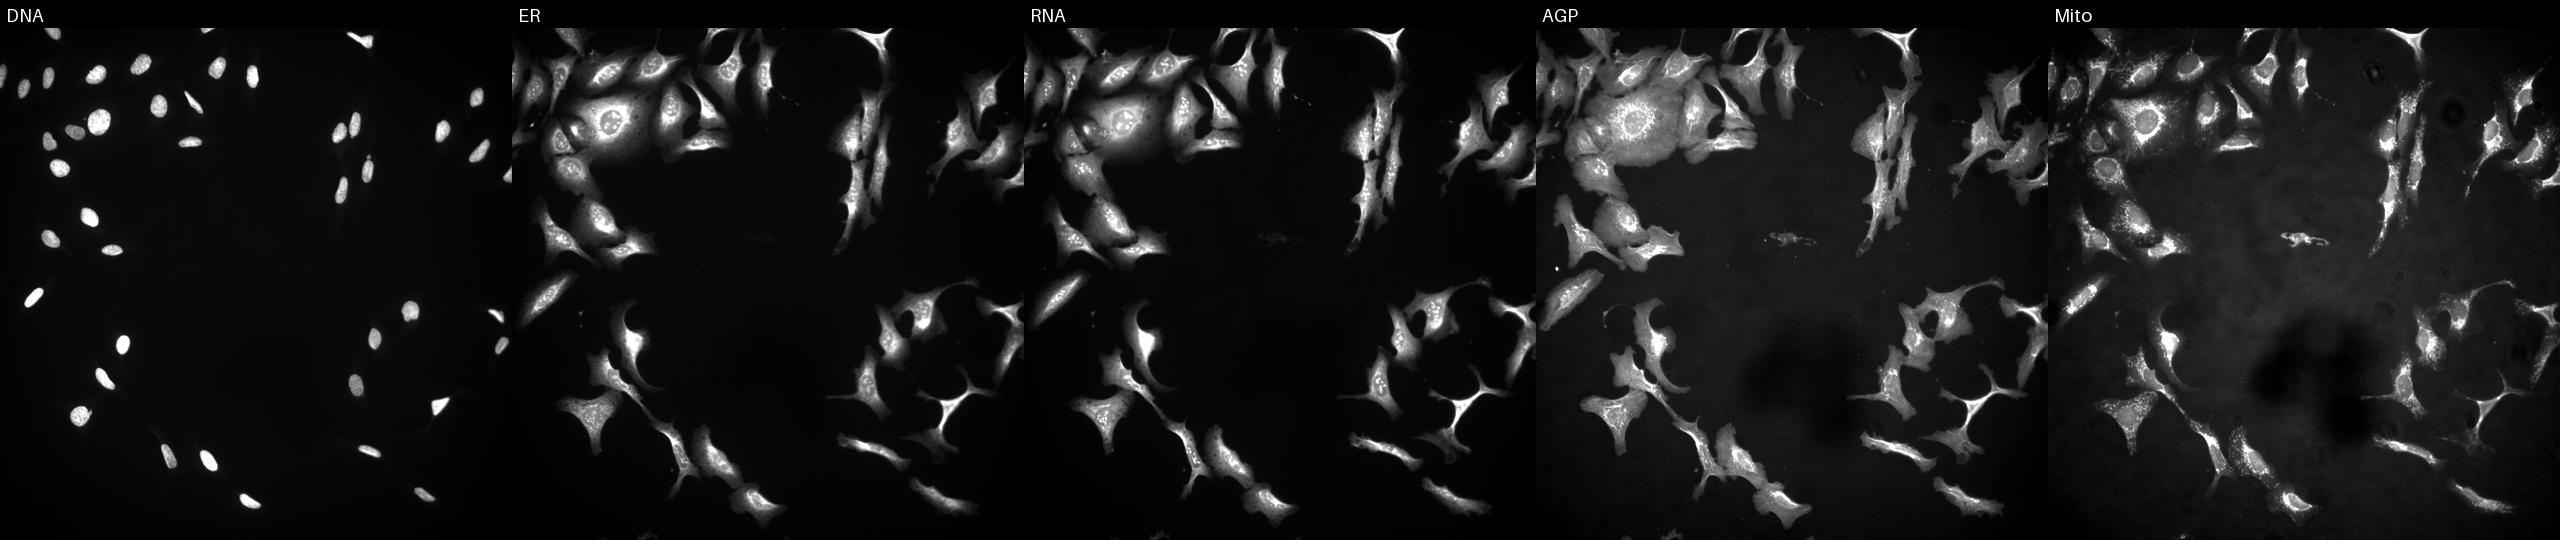
This image strip shows the five Cell Painting channels for a single field of U2OS cells transduced with an ORF construct for TEX19 (JUMP id JCP2022_905271). The five panels, left to right, show DNA (nuclei); ER (endoplasmic reticulum); RNA (nucleoli and cytoplasmic RNA); AGP (actin cytoskeleton, Golgi, and plasma membrane); Mito (mitochondria).